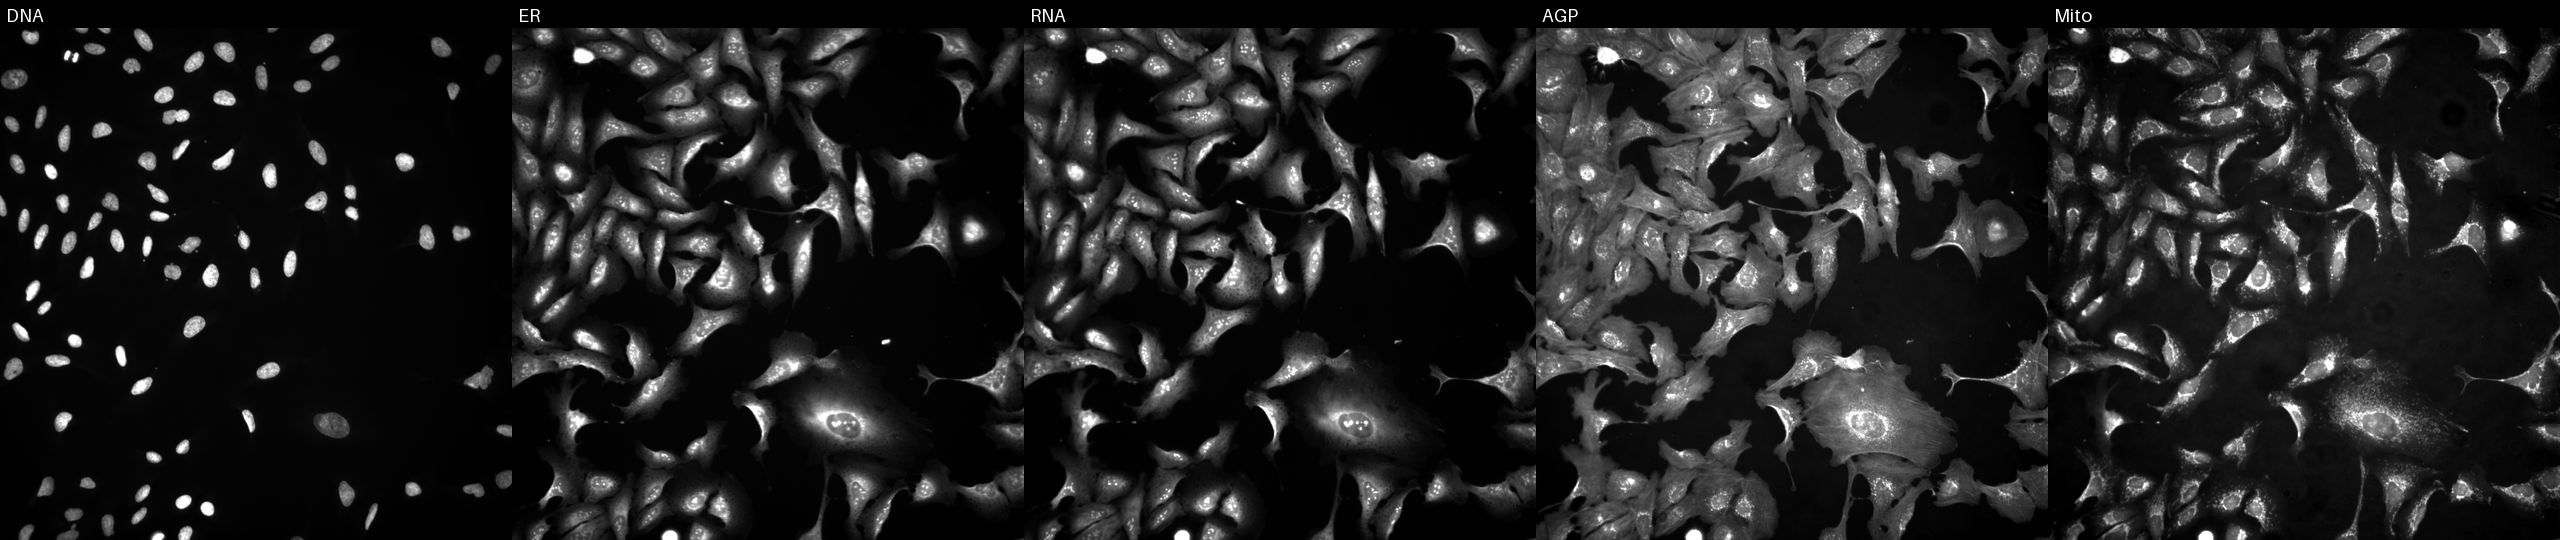
From left to right: DNA (nuclei); ER (endoplasmic reticulum); RNA (nucleoli and cytoplasmic RNA); AGP (actin cytoskeleton, Golgi, and plasma membrane); Mito (mitochondria). U2OS osteosarcoma cells overexpressing DTYMK via ORF transduction (JUMP id JCP2022_914347). Cell Painting assay, JUMP-CP dataset.